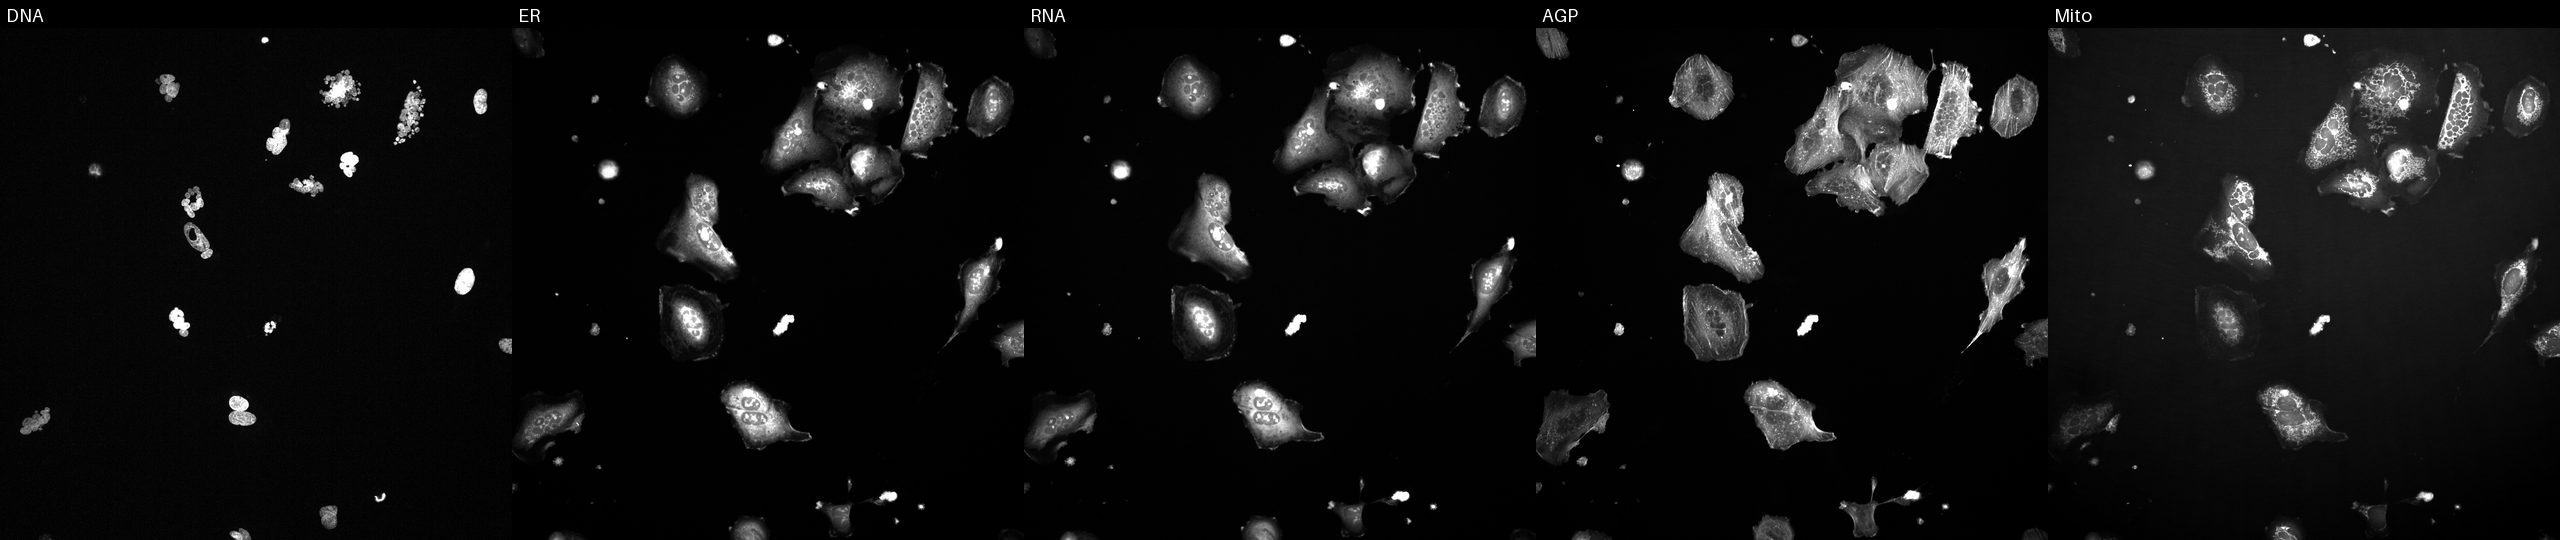
High-content fluorescence microscopy (Cell Painting). Cell line: U2OS. Perturbation: treated with a small-molecule compound. Channels (left→right): DNA (nuclei); ER (endoplasmic reticulum); RNA (nucleoli and cytoplasmic RNA); AGP (actin cytoskeleton, Golgi, and plasma membrane); Mito (mitochondria).